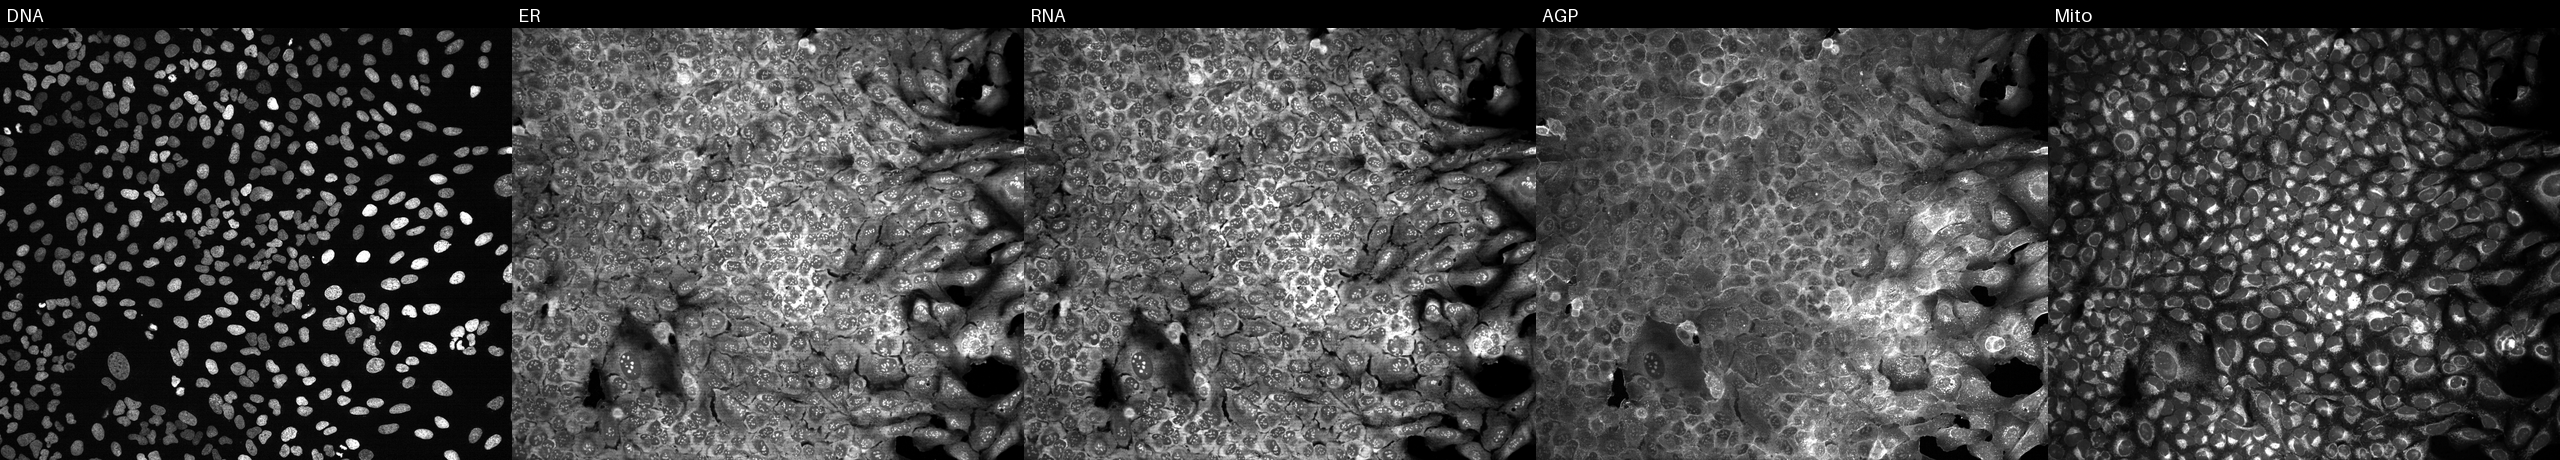
Five-channel Cell Painting image of U2OS cells following CRISPR knockout of MALT1. Panels show, left to right, Hoechst 33342, concanavalin A, SYTO 14, phalloidin and WGA, MitoTracker.